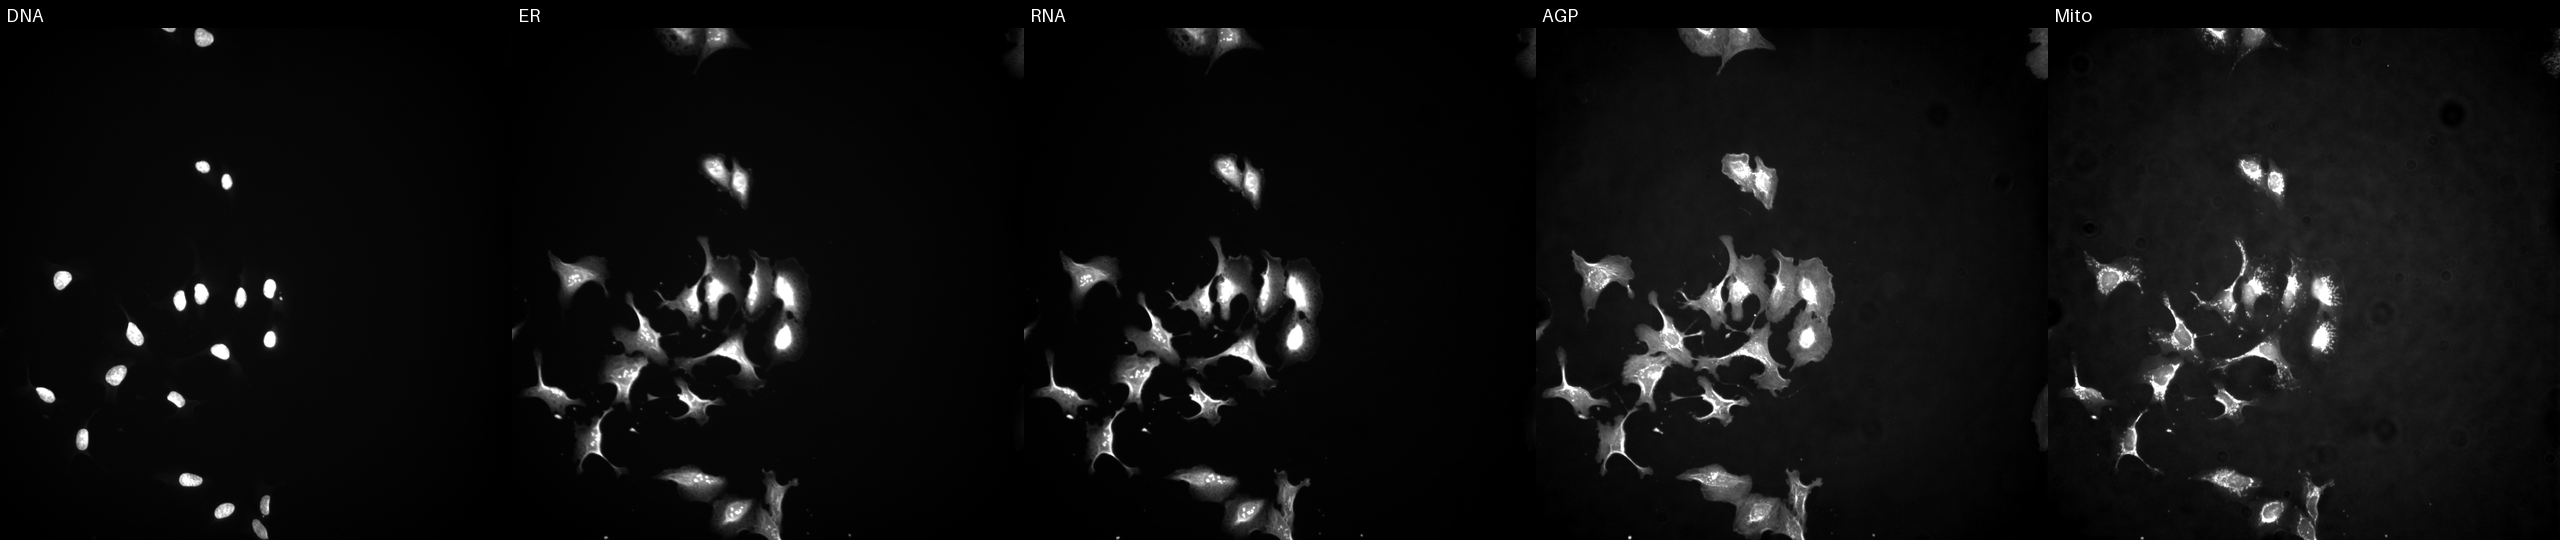
U2OS cells, Cell Painting assay, with CDX4 overexpressed (ORF) (JUMP id JCP2022_900264). From left to right: DNA, ER, RNA, AGP, and Mito. Each panel is percentile-stretched 16-bit fluorescence. Source 4, plate BR00117035, well I09.